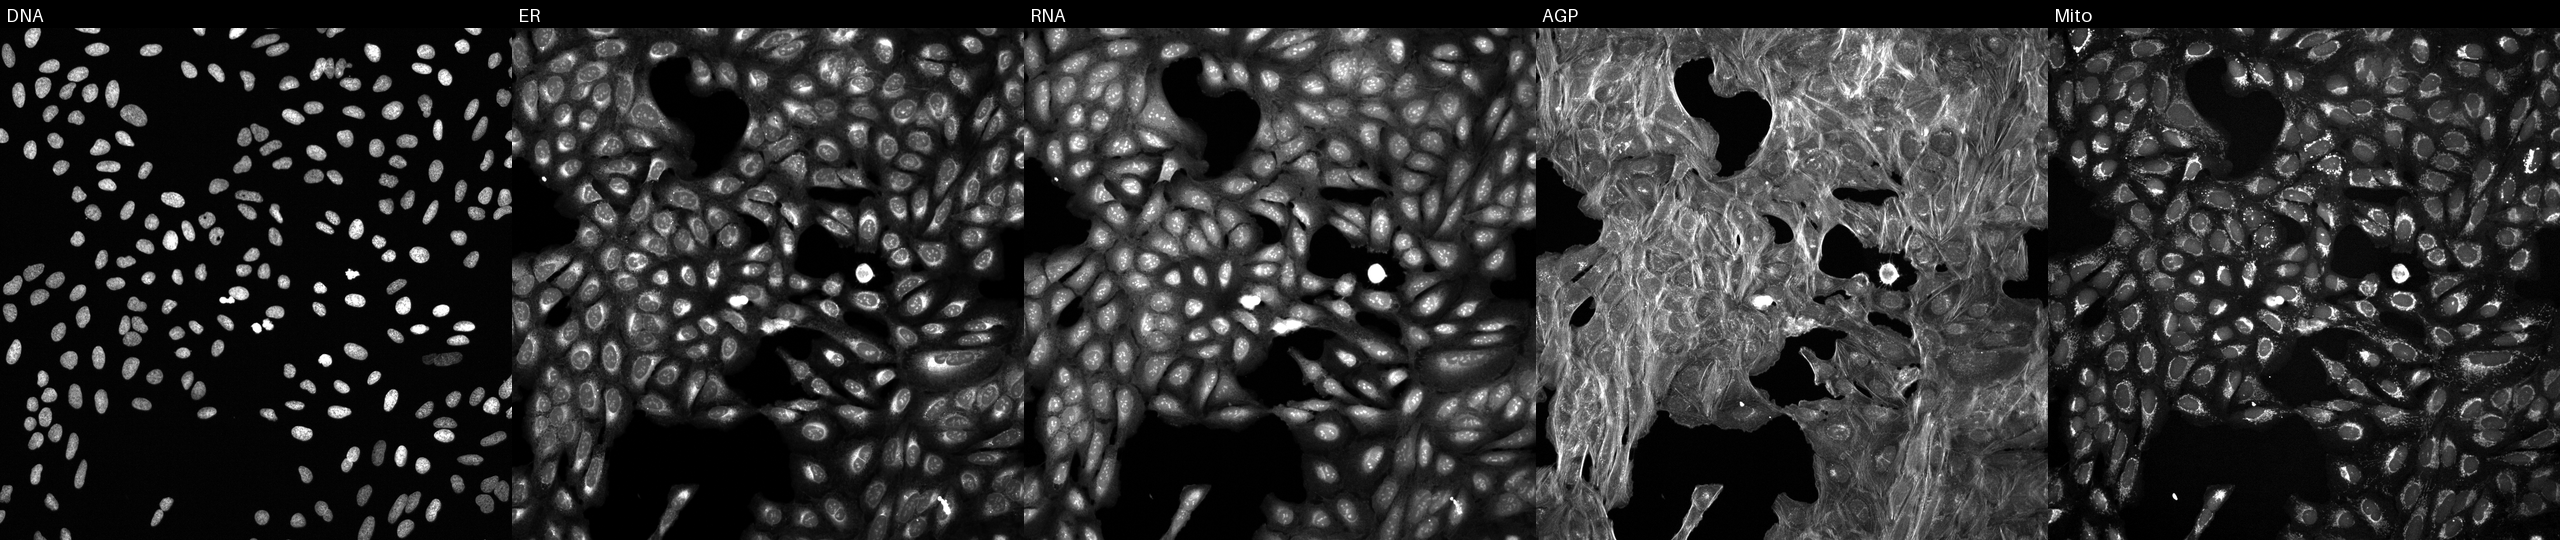
Channels (left→right): DNA (nuclei); ER (endoplasmic reticulum); RNA (nucleoli and cytoplasmic RNA); AGP (actin cytoskeleton, Golgi, and plasma membrane); Mito (mitochondria). U2OS osteosarcoma cells treated with DMSO vehicle only (negative control) (JUMP id JCP2022_033924). Cell Painting assay, JUMP-CP dataset.